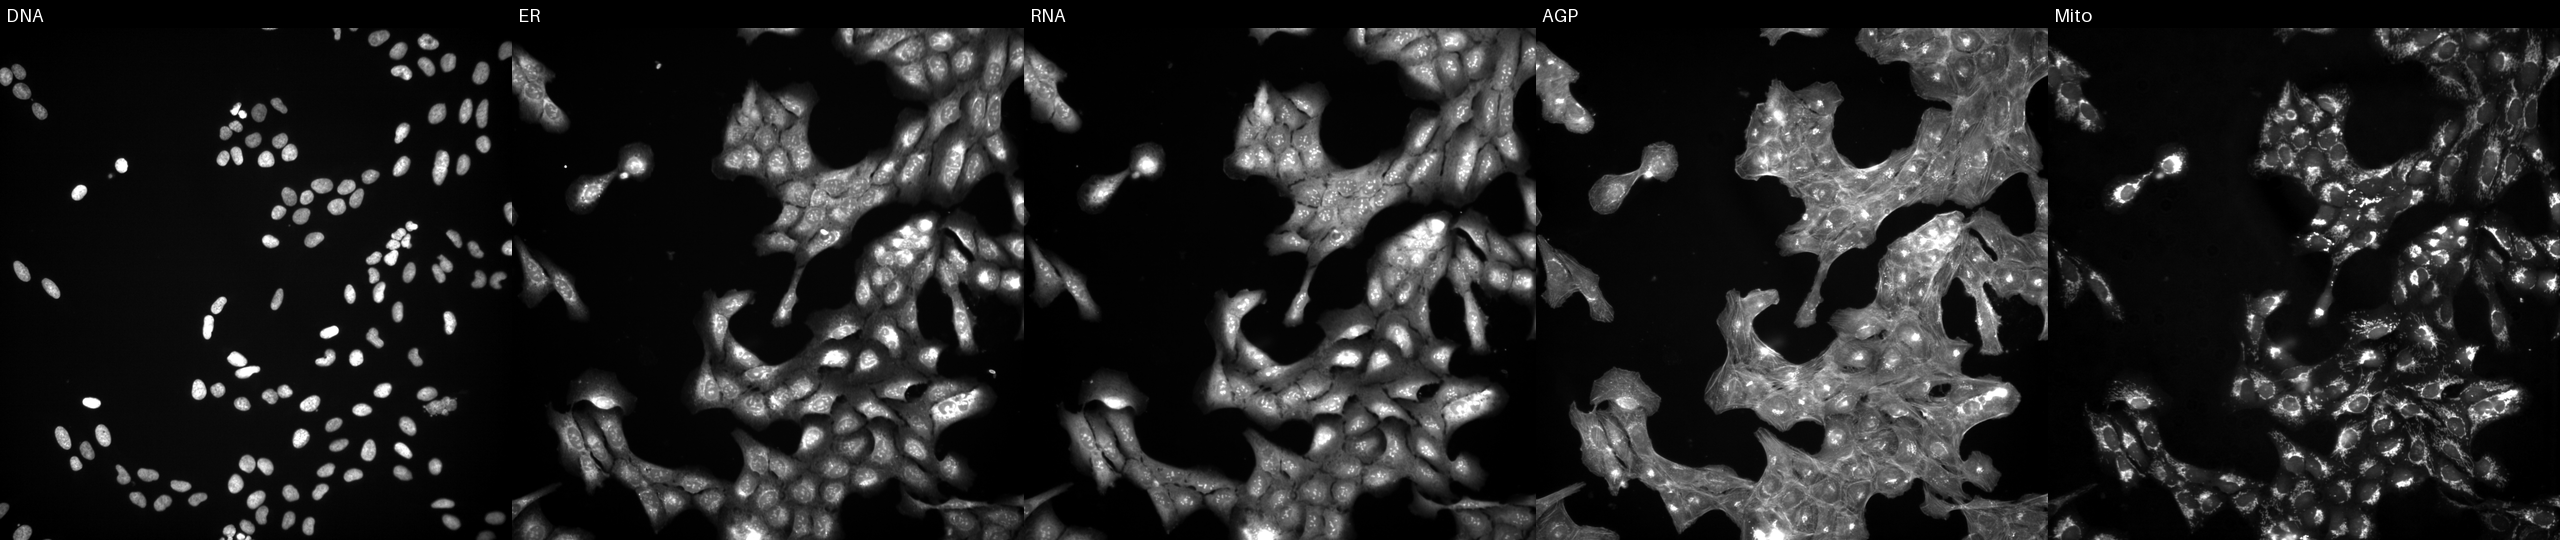
U2OS cells, Cell Painting assay, perturbed with a small-molecule compound (InChIKey FQUAFMNPXPXOJE-UHFFFAOYSA-N) (JUMP id JCP2022_022359). From left to right: DNA (nuclei); ER (endoplasmic reticulum); RNA (nucleoli and cytoplasmic RNA); AGP (actin cytoskeleton, Golgi, and plasma membrane); Mito (mitochondria). Each panel is percentile-stretched 16-bit fluorescence.